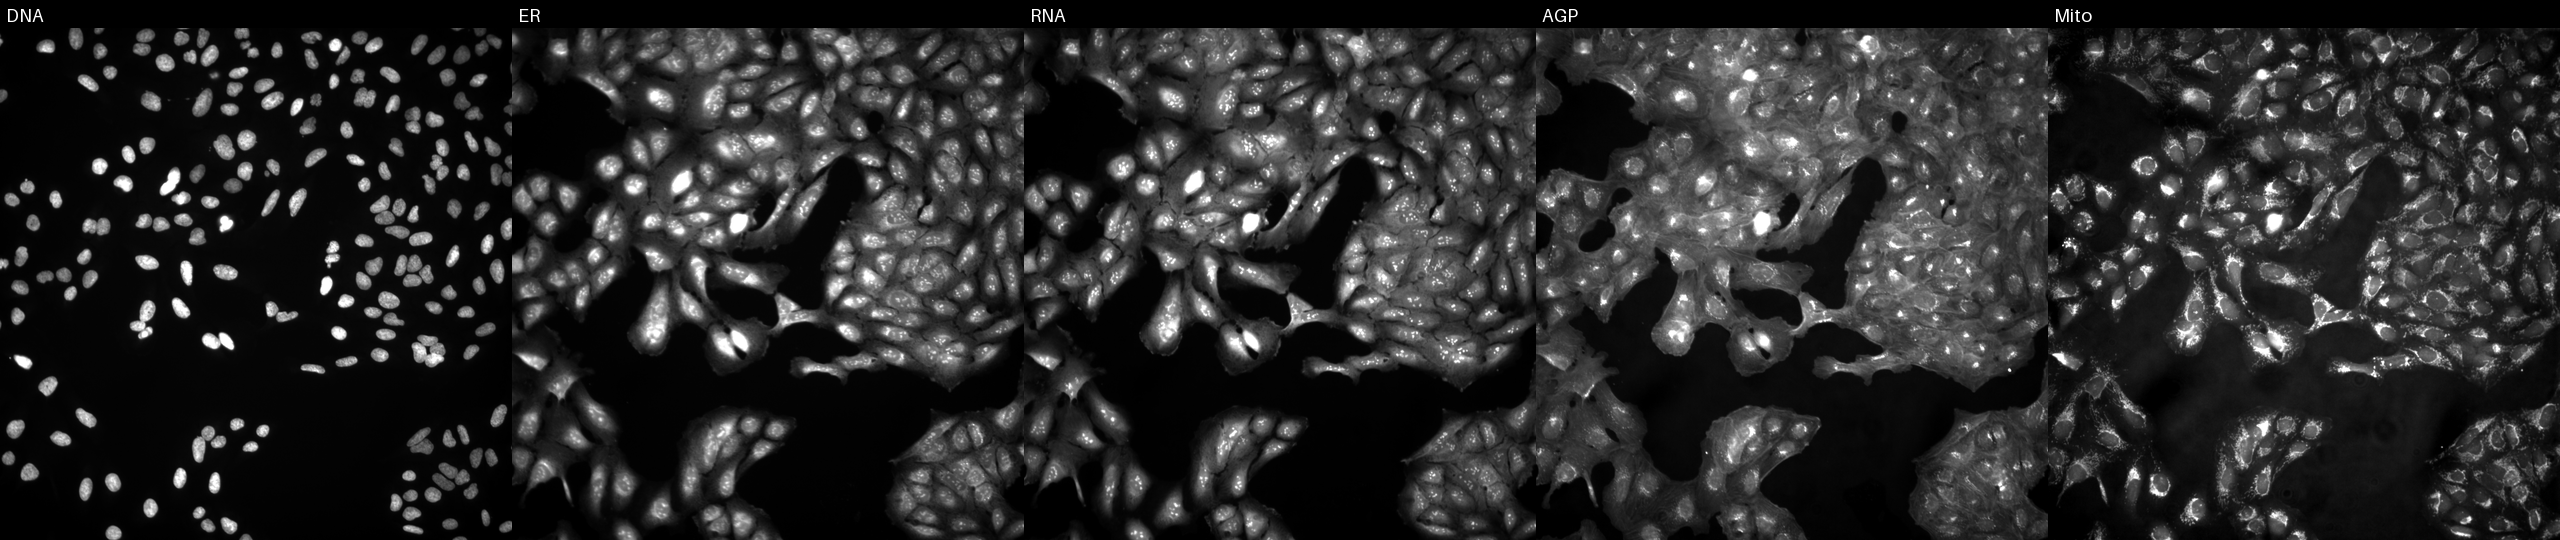
This image strip shows the five Cell Painting channels for a single field of U2OS cells untreated (empty-well control). The five panels, left to right, show Hoechst 33342, concanavalin A, SYTO 14, phalloidin and WGA, MitoTracker. Source 4, plate BR00123946, well J02.